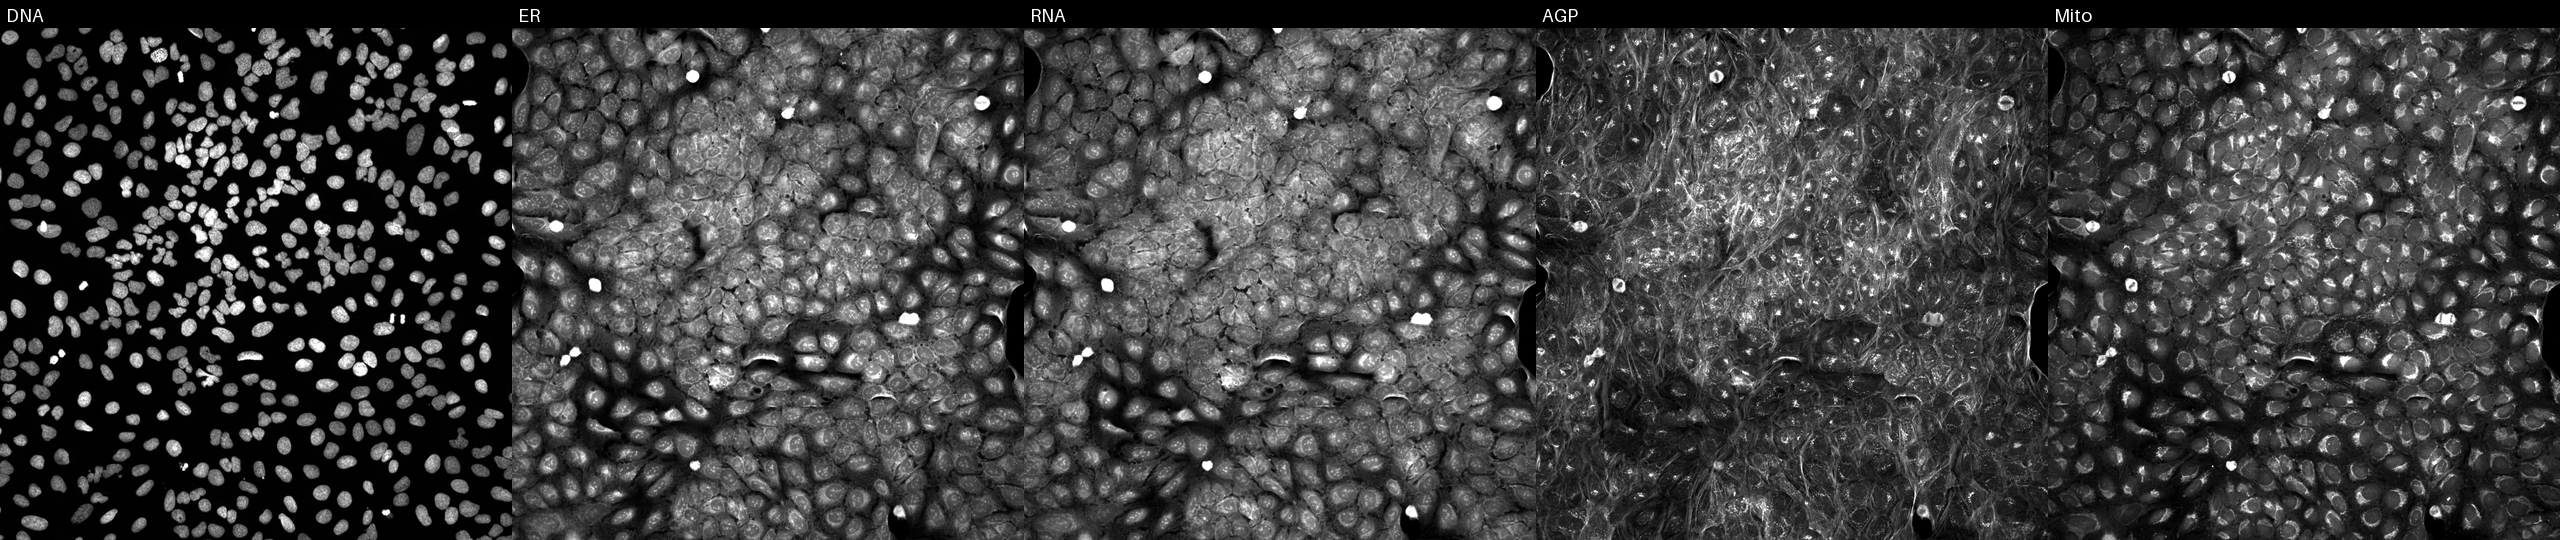
Five-channel Cell Painting image of U2OS cells perturbed with a small-molecule compound (JUMP id JCP2022_090884). Channels (left→right): Hoechst 33342, concanavalin A, SYTO 14, phalloidin and WGA, MitoTracker.